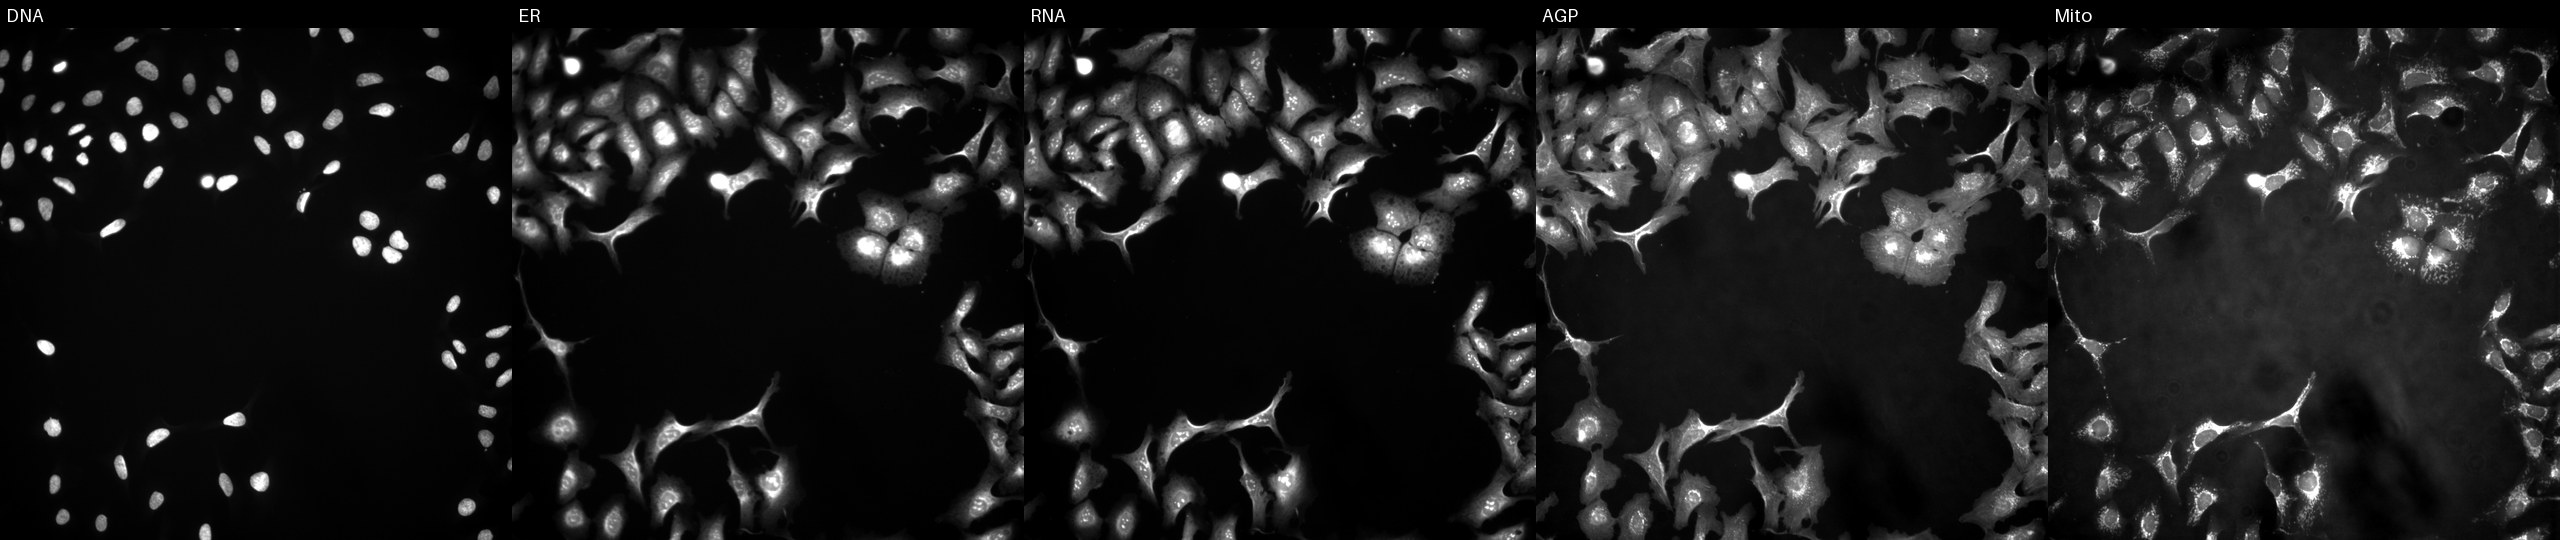
U2OS cells, Cell Painting assay, overexpressing CETN1 via ORF transduction. The five panels, left to right, show Hoechst 33342, concanavalin A, SYTO 14, phalloidin and WGA, MitoTracker. Each panel is percentile-stretched 16-bit fluorescence.